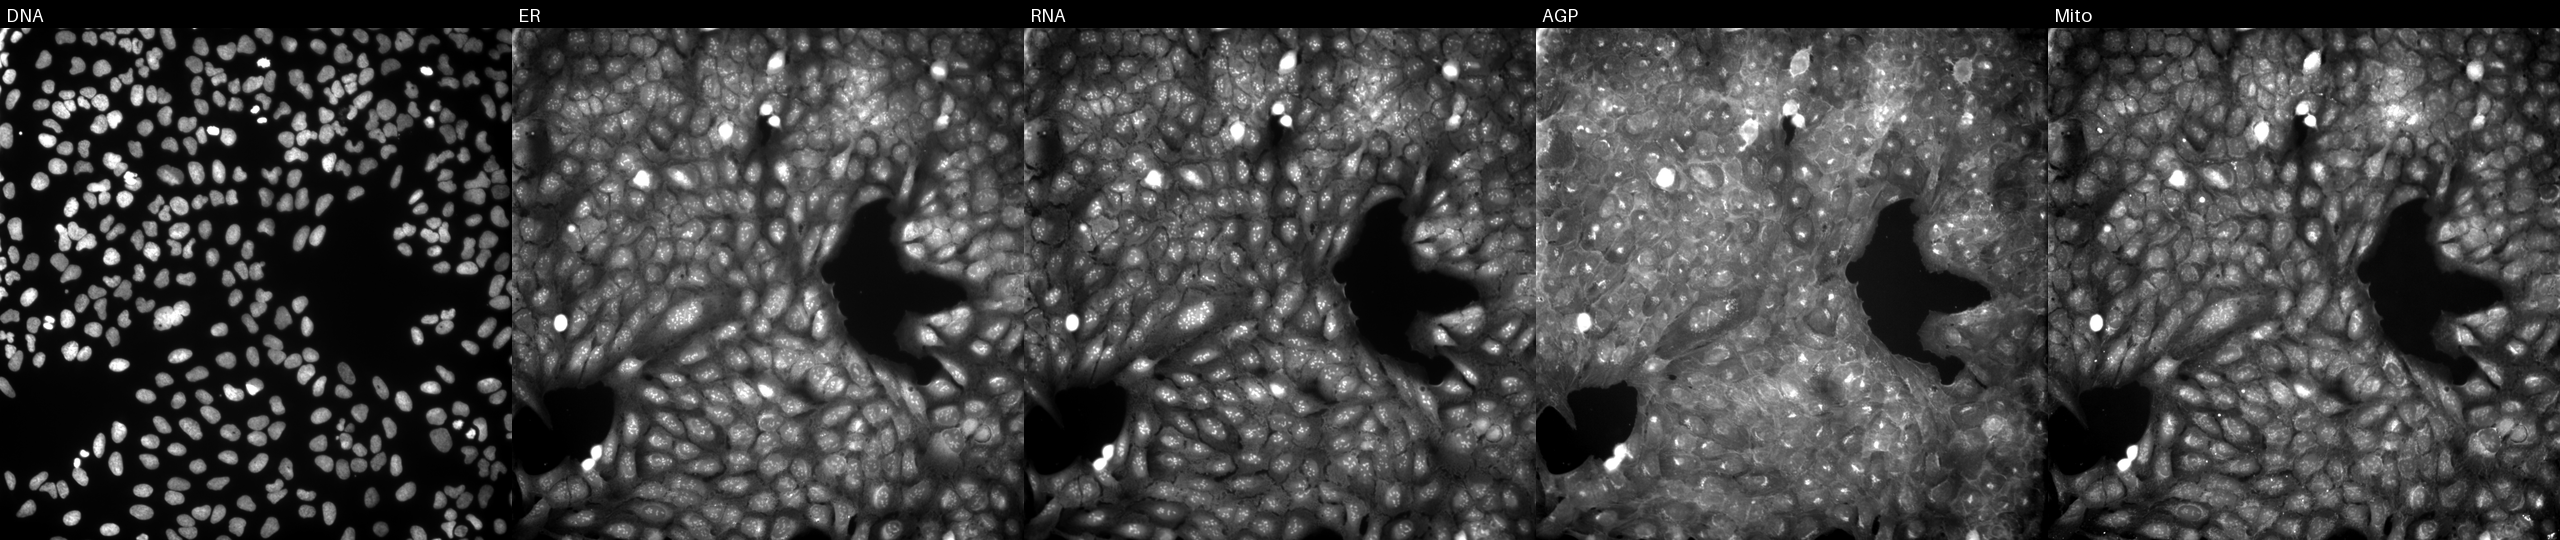
High-content fluorescence microscopy (Cell Painting). Cell line: U2OS. Perturbation: treated with a small-molecule compound [SMILES: COc1ccccc1NC(=O)C(CCS(C)(=O)=O)N1C(=O)c2ccccc2C1=O]. The five panels, left to right, show Hoechst 33342, concanavalin A, SYTO 14, phalloidin and WGA, MitoTracker.